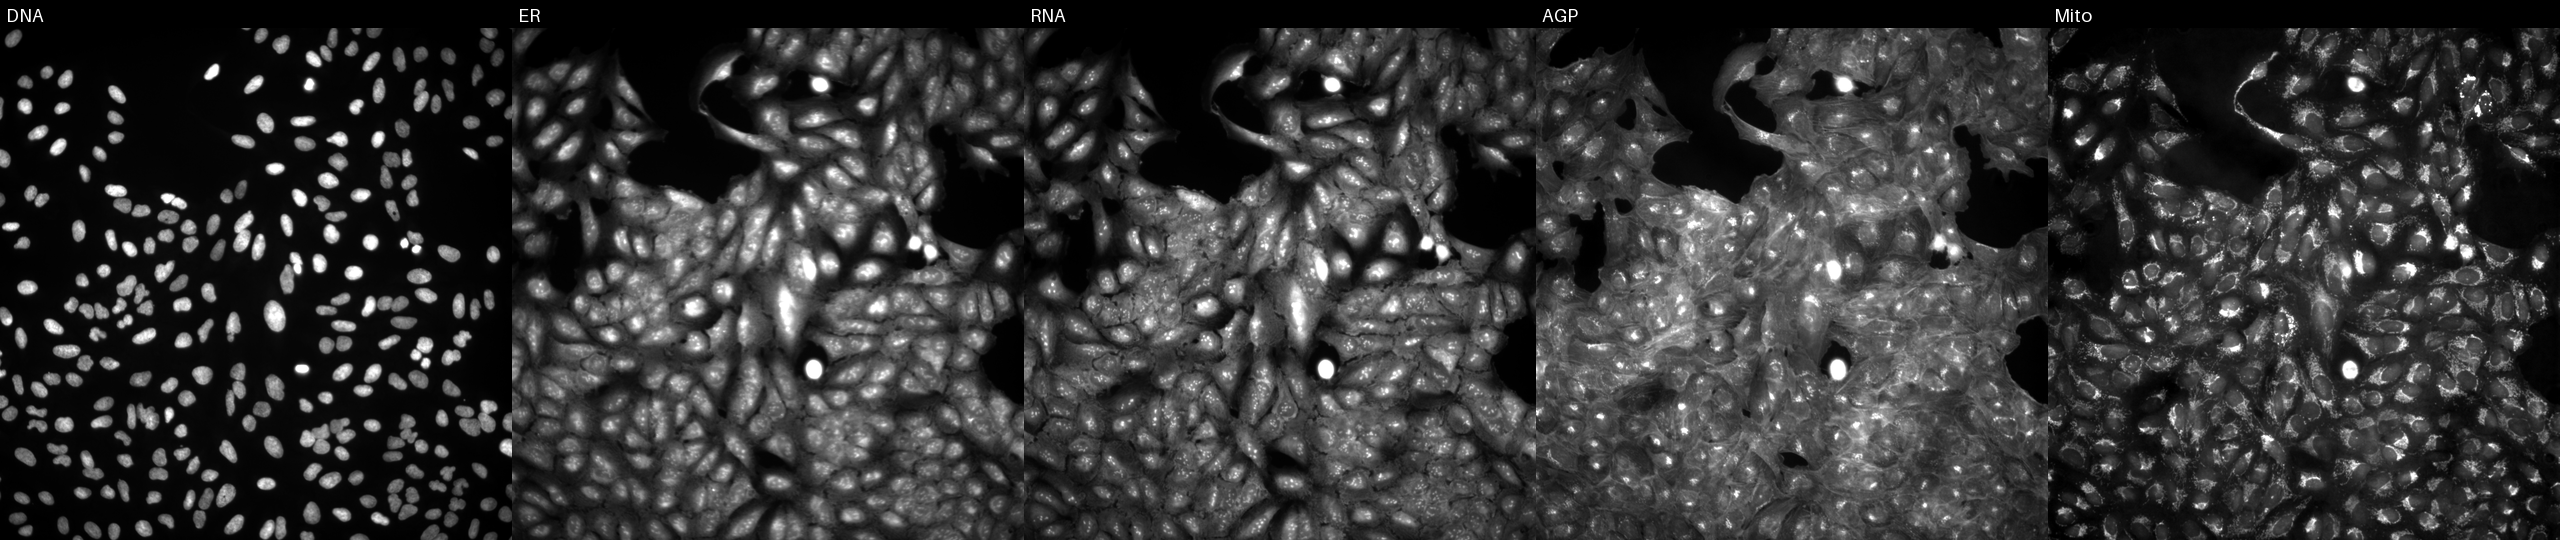
This image strip shows the five Cell Painting channels for a single field of U2OS cells untreated (empty-well control) (JUMP id JCP2022_999999). Panels show, left to right, DNA (nuclei); ER (endoplasmic reticulum); RNA (nucleoli and cytoplasmic RNA); AGP (actin cytoskeleton, Golgi, and plasma membrane); Mito (mitochondria). Source 4, plate BR00123946, well B04.